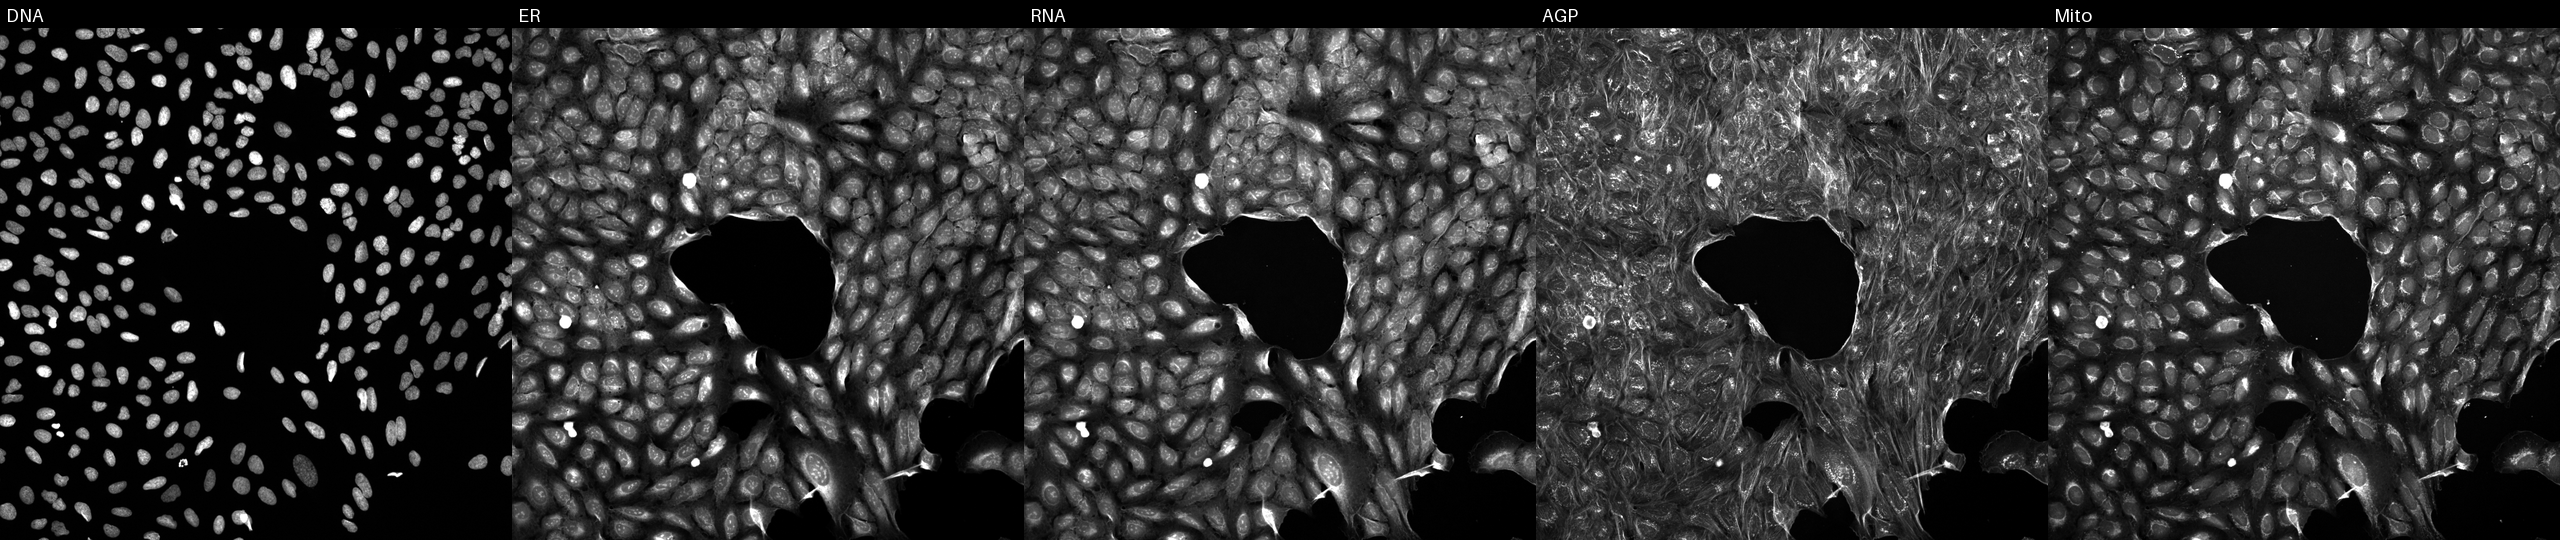
U2OS cells, Cell Painting assay, treated with a small-molecule compound (InChIKey PVMXHMRWIFDHLR-UHFFFAOYSA-N) (JUMP id JCP2022_071218). From left to right: Hoechst 33342, concanavalin A, SYTO 14, phalloidin and WGA, MitoTracker. Each panel is percentile-stretched 16-bit fluorescence.